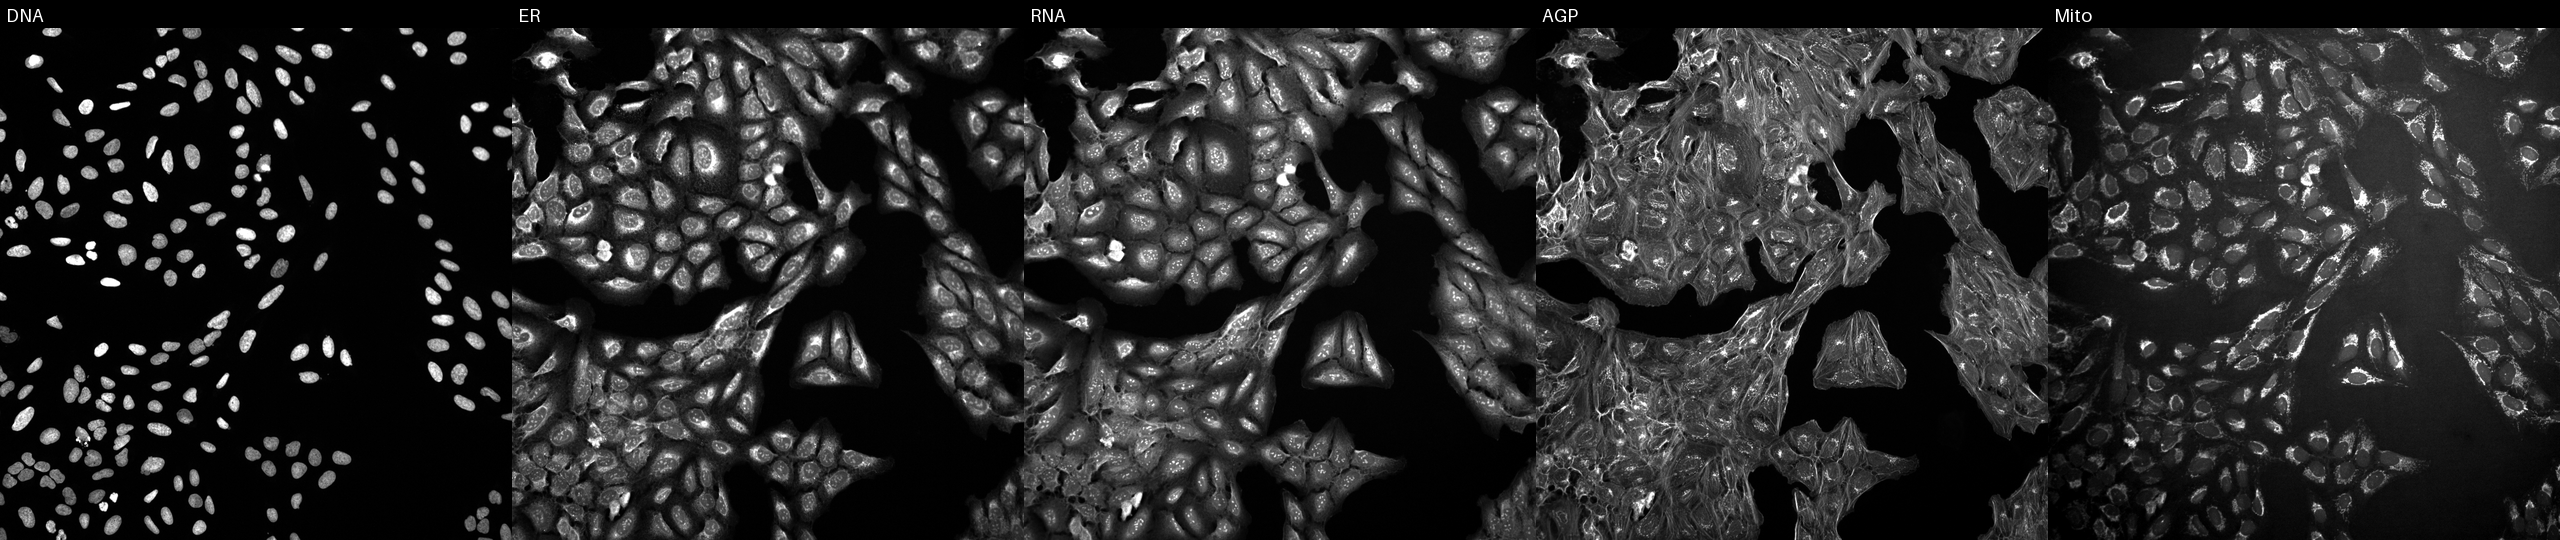
Five-channel Cell Painting image of U2OS cells exposed to a small-molecule compound (InChIKey YMXXAYHJYDMZGQ-UHFFFAOYSA-N) [SMILES: Cc1ccccc1NC(=O)NC1CCN(Cc2ccsc2)C1] (JUMP id JCP2022_109488). The five panels, left to right, show Hoechst 33342, concanavalin A, SYTO 14, phalloidin and WGA, MitoTracker.